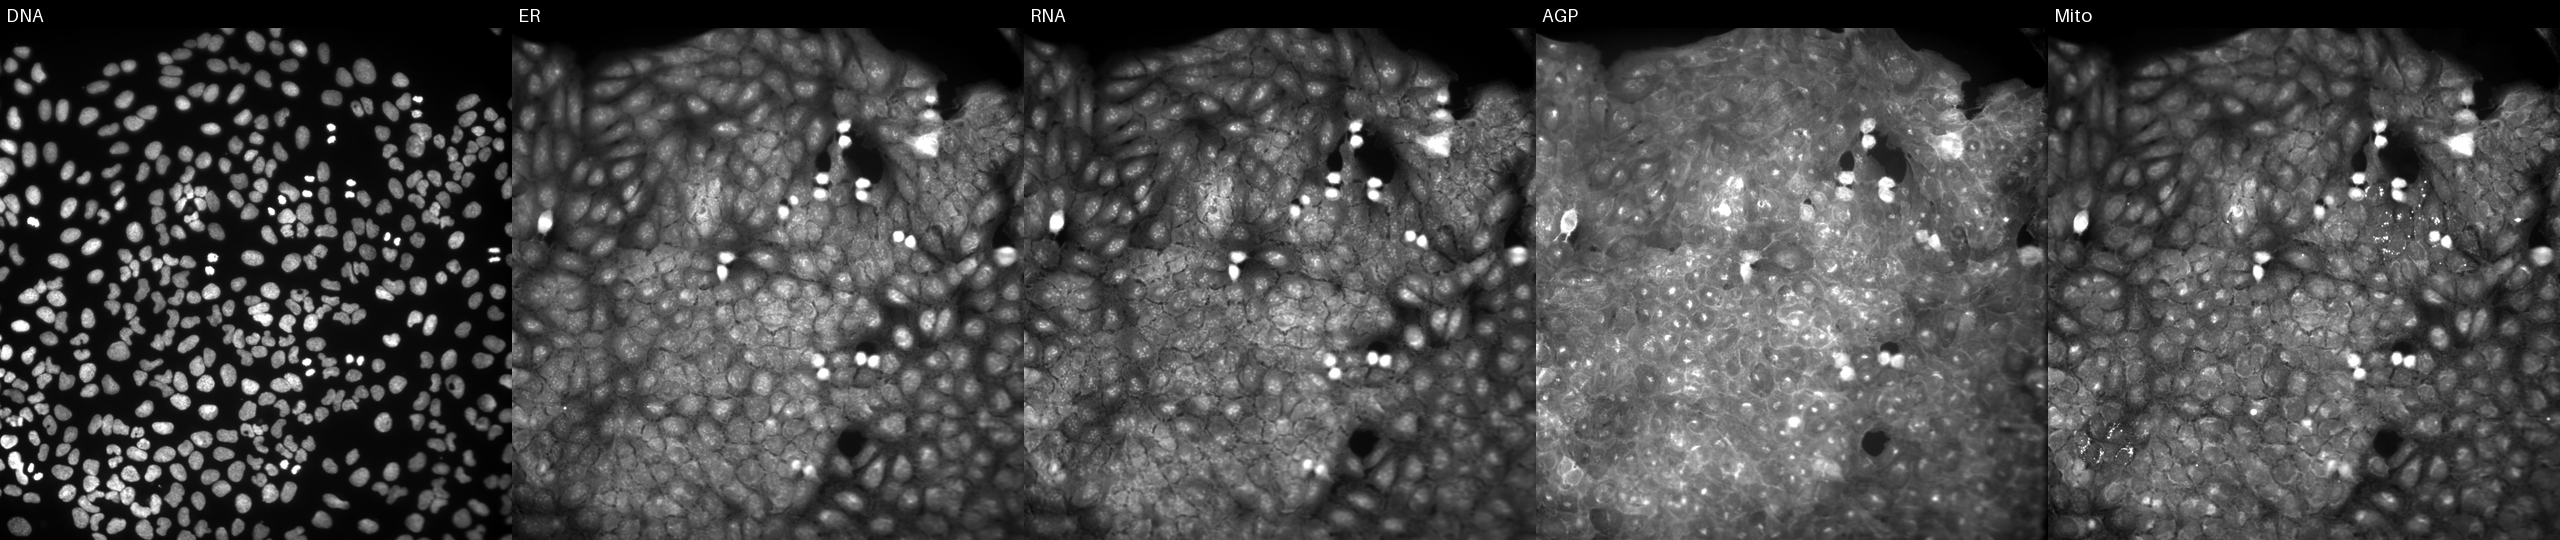
JUMP Cell Painting — COMPOUND plate. U2OS cells treated with a small-molecule compound. Channels (left→right): DNA, ER, RNA, AGP, and Mito. Source 9, plate GR00003381, well AE39.